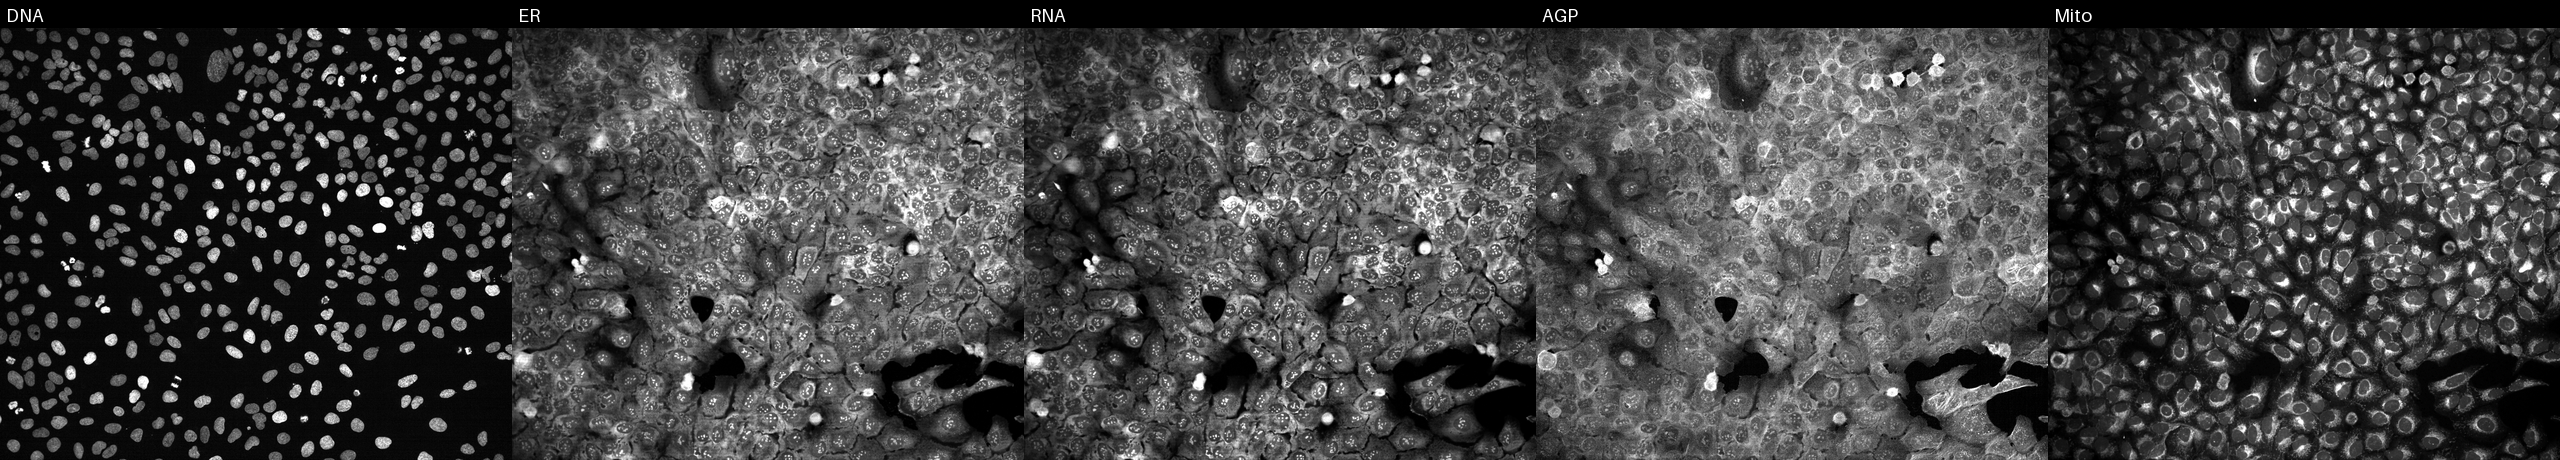
JUMP Cell Painting — CRISPR plate. U2OS cells CRISPR-edited to disrupt DCLRE1A (JUMP id JCP2022_801694). Panels show, left to right, DNA, ER, RNA, AGP, and Mito. Source 13, plate CP-CC9-R3-02, well P20.